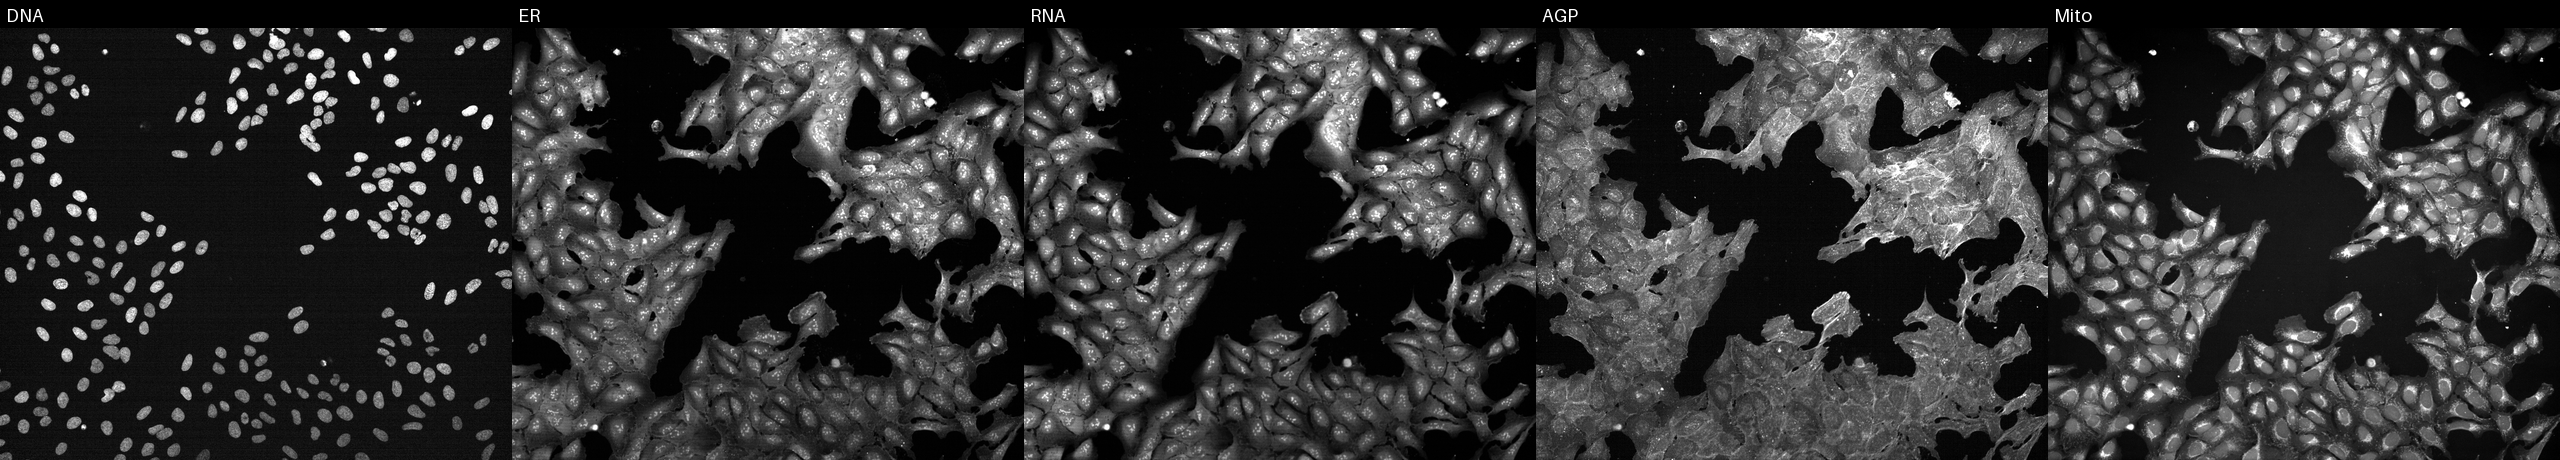
This image strip shows the five Cell Painting channels for a single field of U2OS cells perturbed with a small-molecule compound. Panels show, left to right, DNA, ER, RNA, AGP, and Mito.